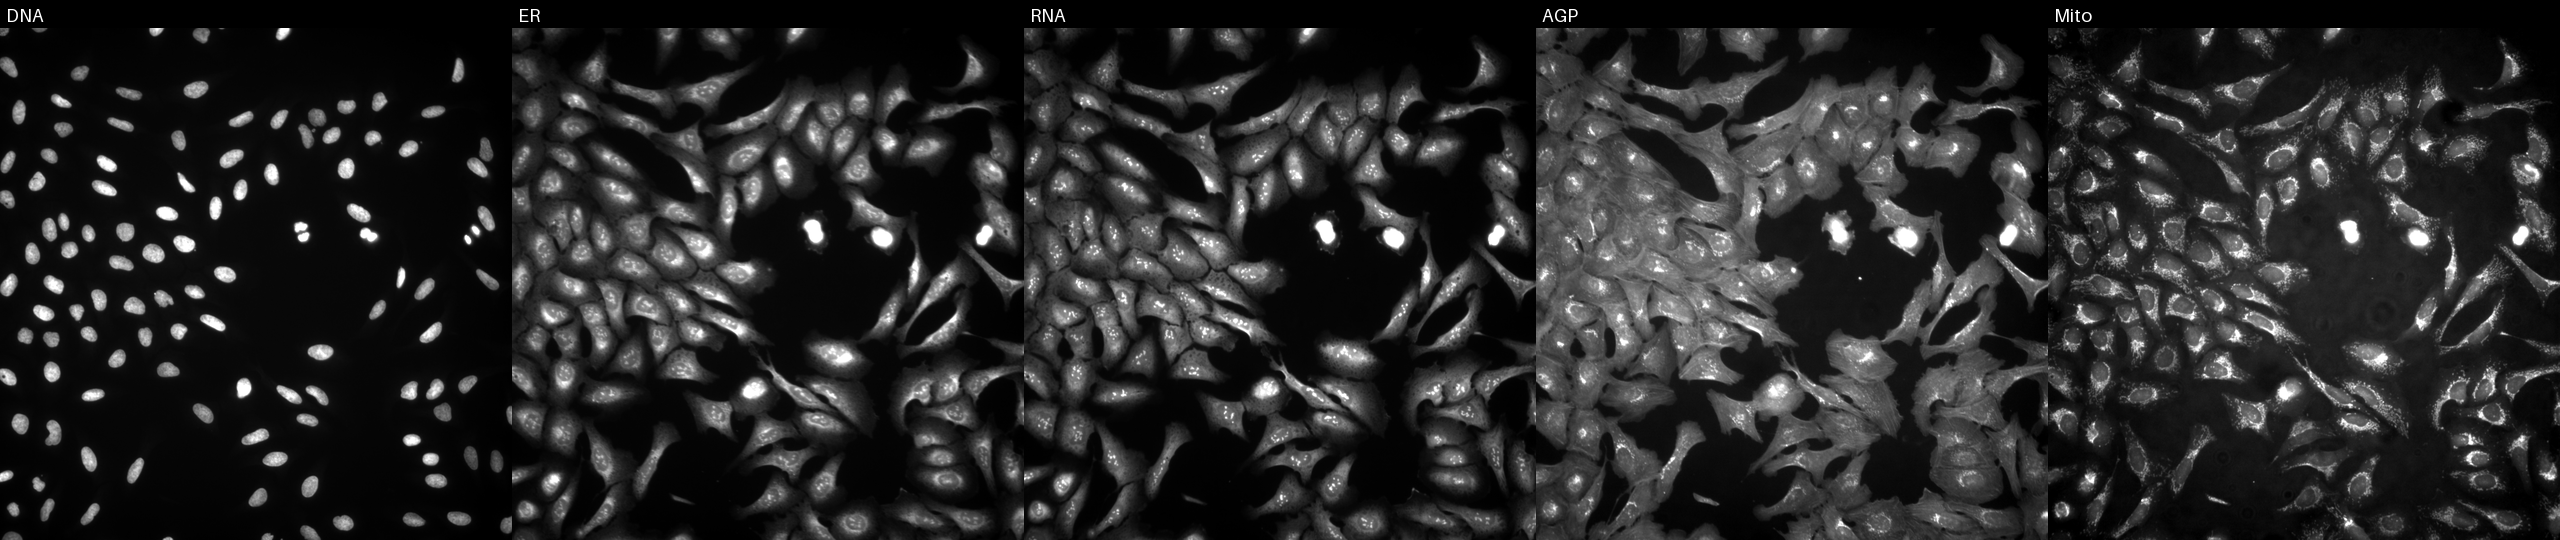
High-content fluorescence microscopy (Cell Painting). Cell line: U2OS. Perturbation: overexpressing ANAPC13 via ORF transduction (JUMP id JCP2022_902694). Panels show, left to right, Hoechst 33342, concanavalin A, SYTO 14, phalloidin and WGA, MitoTracker.